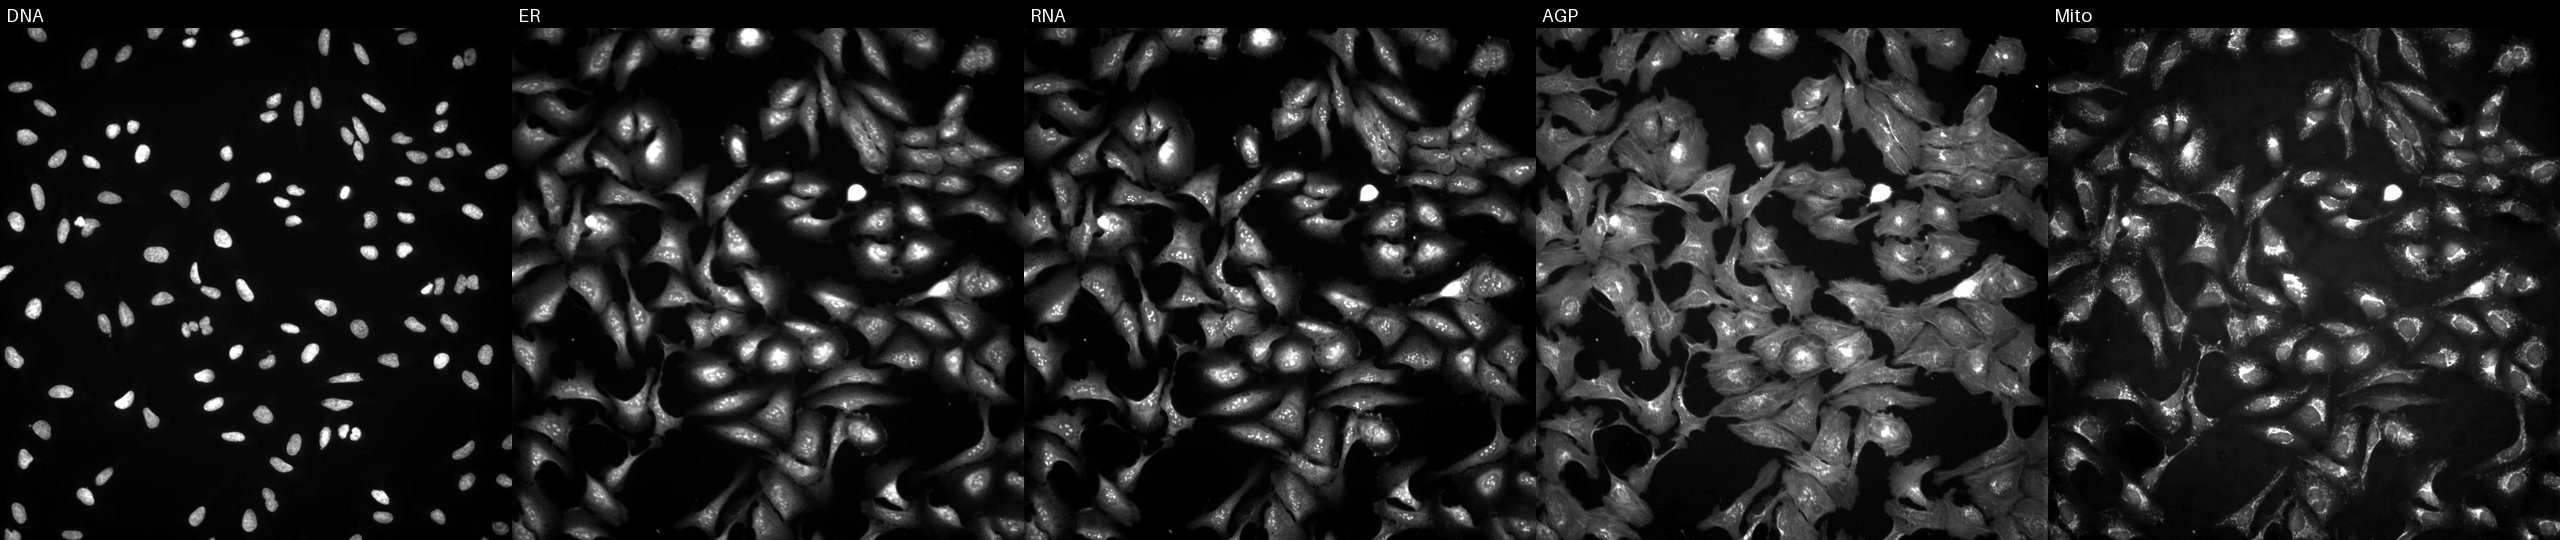
Five-channel Cell Painting image of U2OS cells with SSC4D overexpressed (ORF). From left to right: DNA, ER, RNA, AGP, and Mito. Source 4, plate BR00124784, well I08.